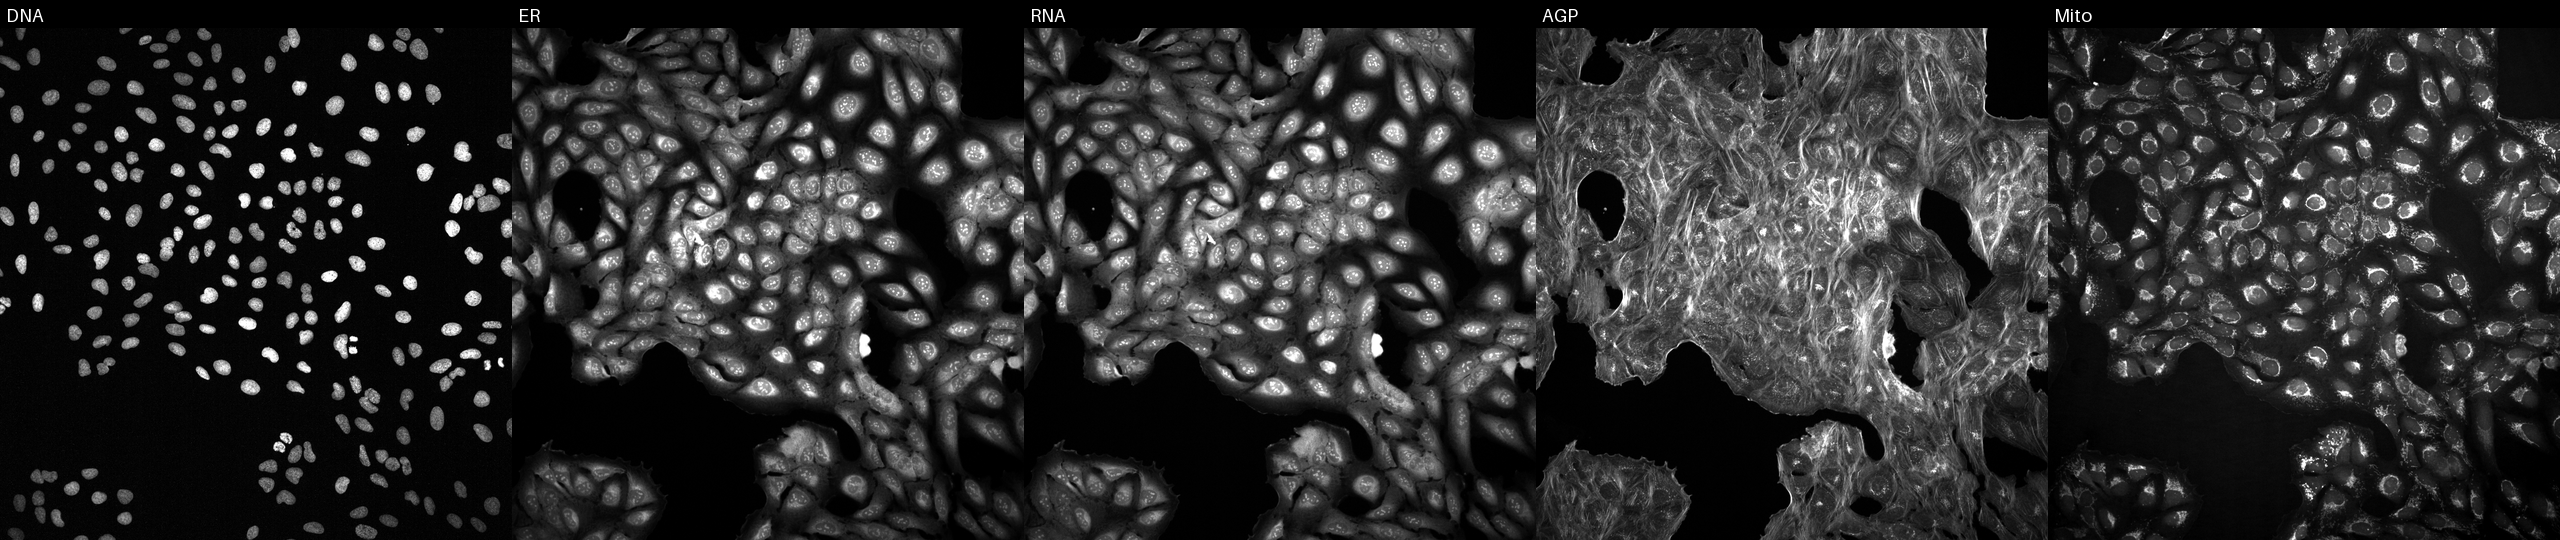
High-content fluorescence microscopy (Cell Painting). Cell line: U2OS. Perturbation: with an unidentified perturbation (not annotated in JUMP metadata). The five panels, left to right, show DNA (nuclei); ER (endoplasmic reticulum); RNA (nucleoli and cytoplasmic RNA); AGP (actin cytoskeleton, Golgi, and plasma membrane); Mito (mitochondria).